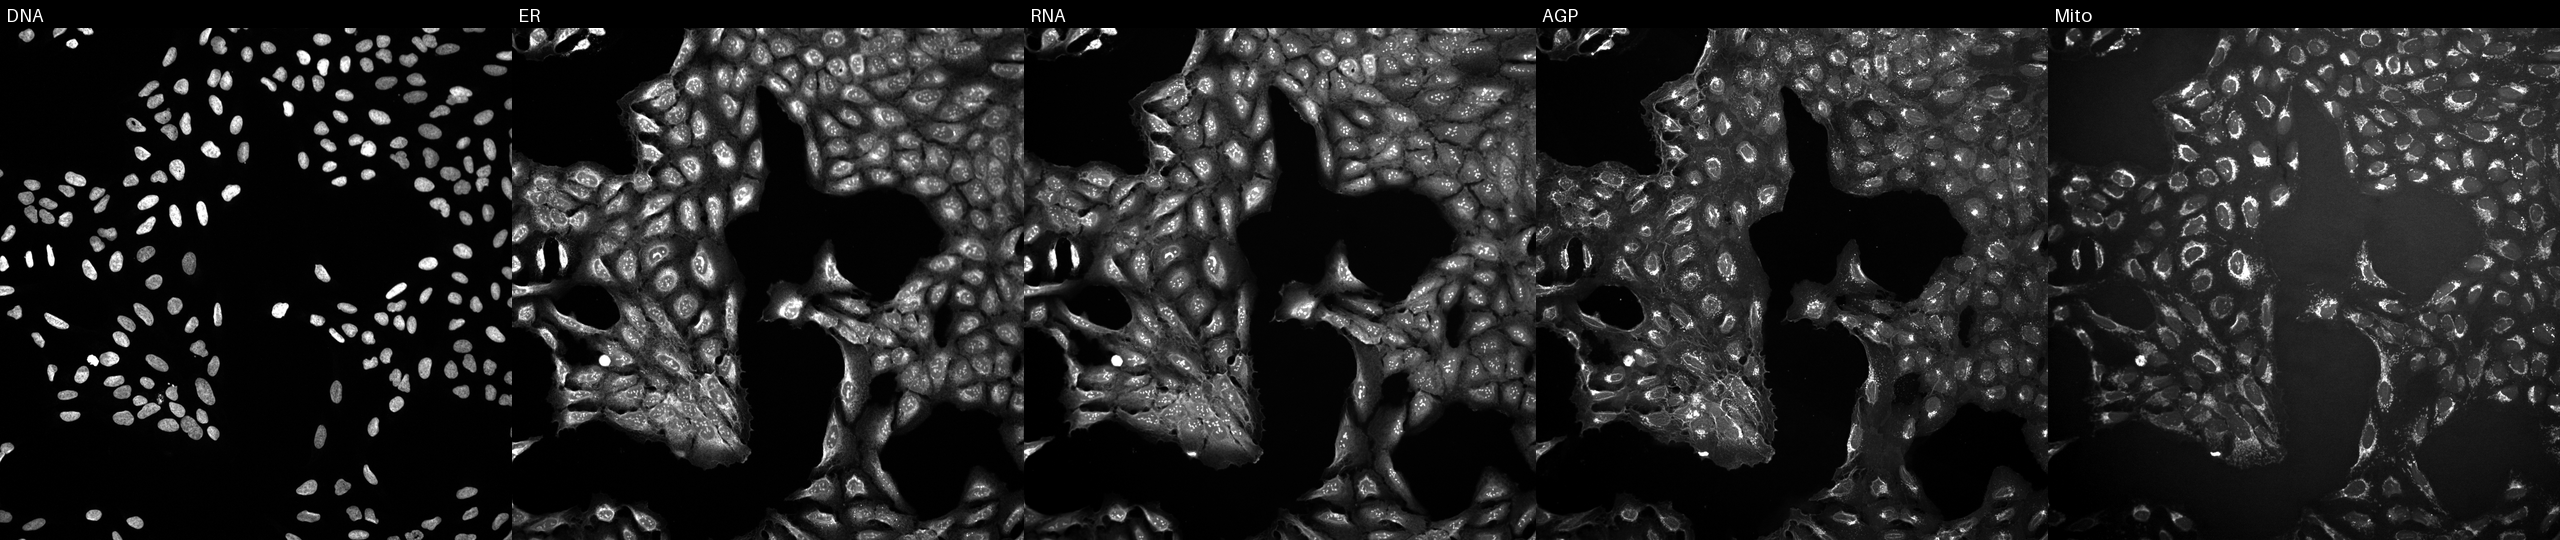
This image strip shows the five Cell Painting channels for a single field of U2OS cells exposed to a small-molecule compound (InChIKey SQMWSBKSHWARHU-UHFFFAOYSA-N). Panels show, left to right, DNA (nuclei); ER (endoplasmic reticulum); RNA (nucleoli and cytoplasmic RNA); AGP (actin cytoskeleton, Golgi, and plasma membrane); Mito (mitochondria). Source 10, plate Dest210803-153958, well E15.